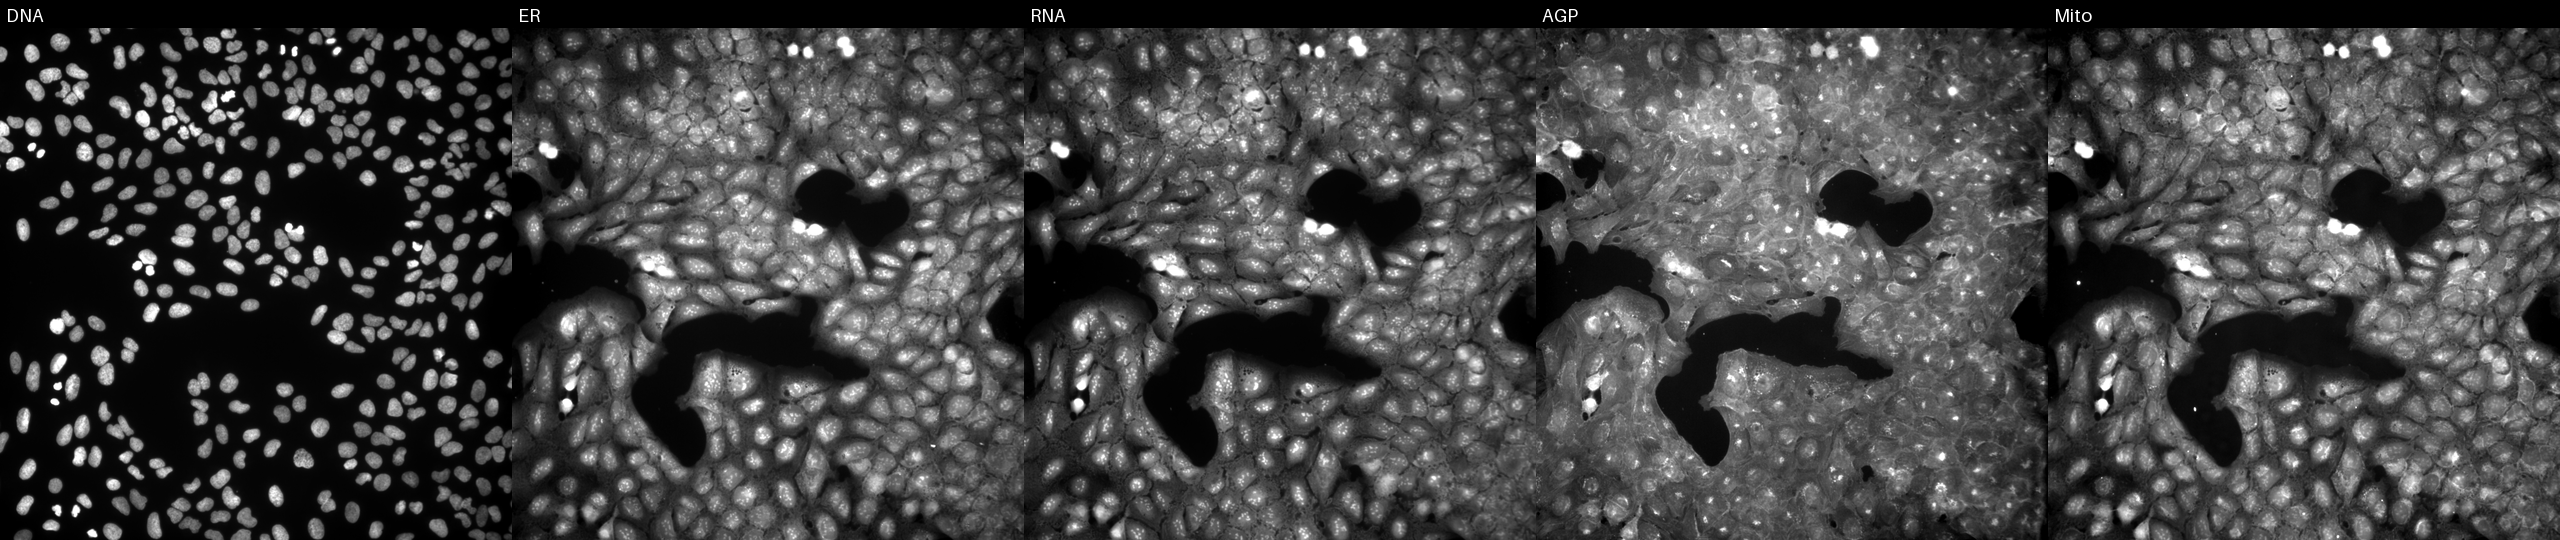
Channels (left→right): DNA (nuclei); ER (endoplasmic reticulum); RNA (nucleoli and cytoplasmic RNA); AGP (actin cytoskeleton, Golgi, and plasma membrane); Mito (mitochondria). U2OS osteosarcoma cells perturbed with a small-molecule compound [SMILES: CC(=O)Oc1ccc2c3c(c(=O)oc2c1C)CCCC3]. Cell Painting assay, JUMP-CP dataset.